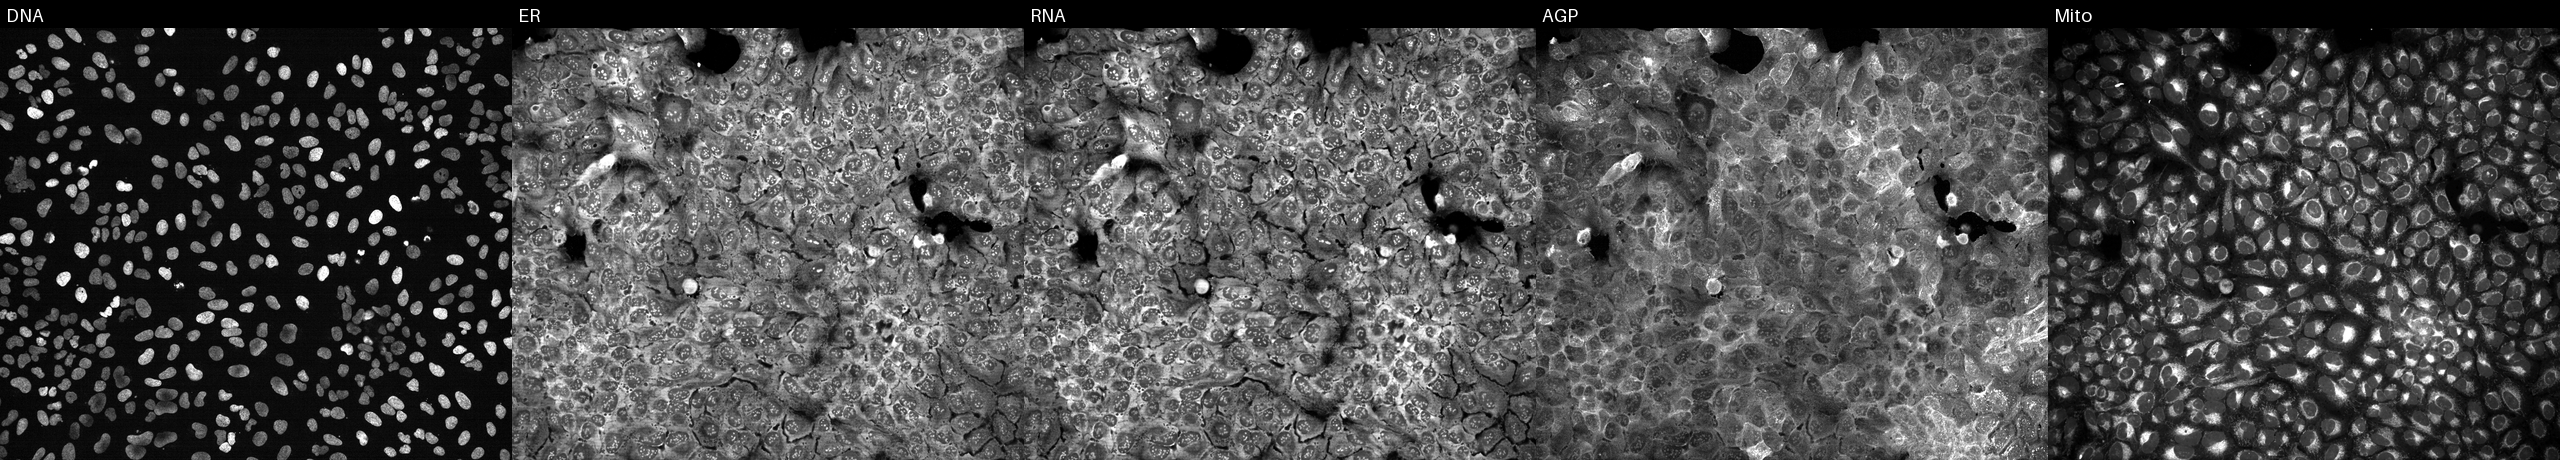
U2OS cells, Cell Painting assay, CRISPR-edited to disrupt SLC26A2. Panels show, left to right, Hoechst 33342, concanavalin A, SYTO 14, phalloidin and WGA, MitoTracker. Each panel is percentile-stretched 16-bit fluorescence. Source 13, plate CP-CC9-R2-01, well H12.